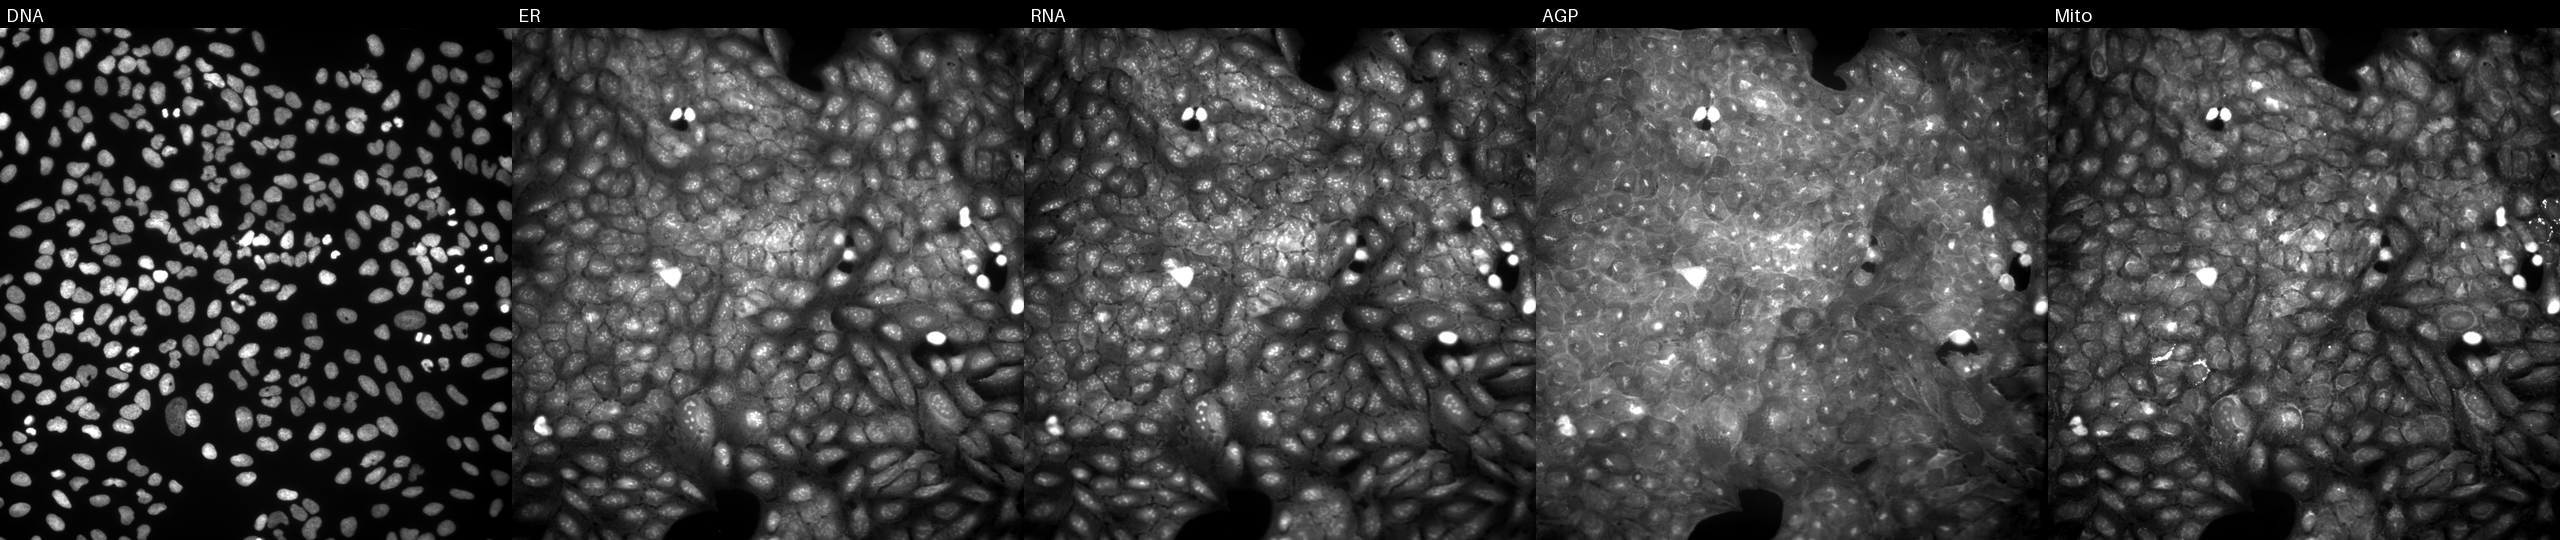
JUMP Cell Painting — COMPOUND plate. U2OS cells perturbed with a small-molecule compound (InChIKey VQRXWVSTJJAXRS-UHFFFAOYSA-N). Channels (left→right): DNA (nuclei); ER (endoplasmic reticulum); RNA (nucleoli and cytoplasmic RNA); AGP (actin cytoskeleton, Golgi, and plasma membrane); Mito (mitochondria). Source 9, plate GR00003381, well Z27.